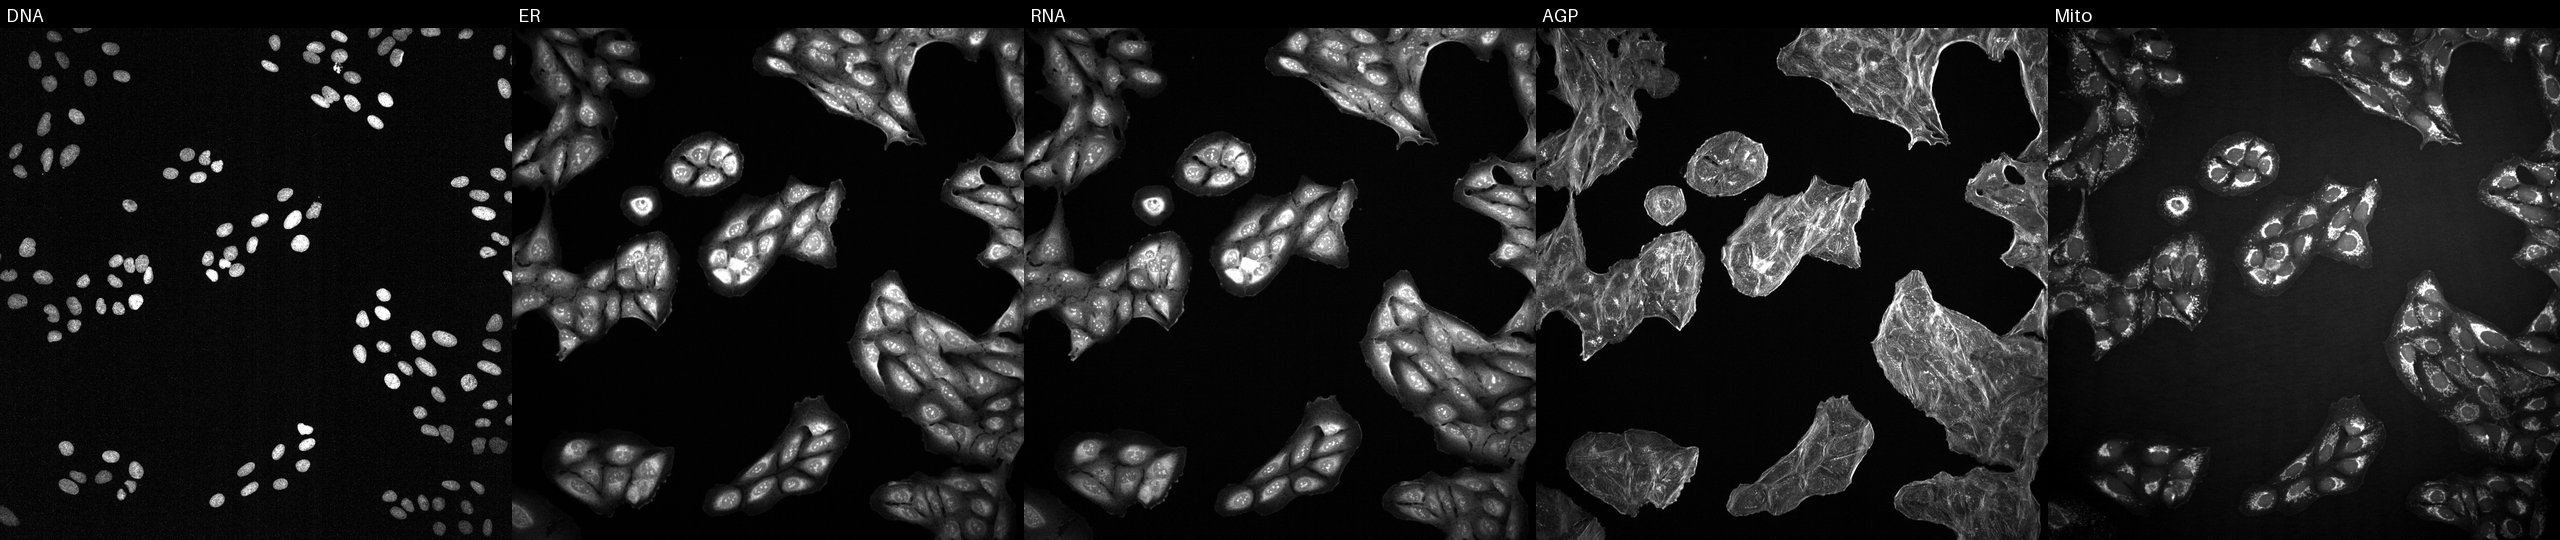
High-content fluorescence microscopy (Cell Painting). Cell line: U2OS. Perturbation: exposed to a small-molecule compound. From left to right: DNA (nuclei); ER (endoplasmic reticulum); RNA (nucleoli and cytoplasmic RNA); AGP (actin cytoskeleton, Golgi, and plasma membrane); Mito (mitochondria).